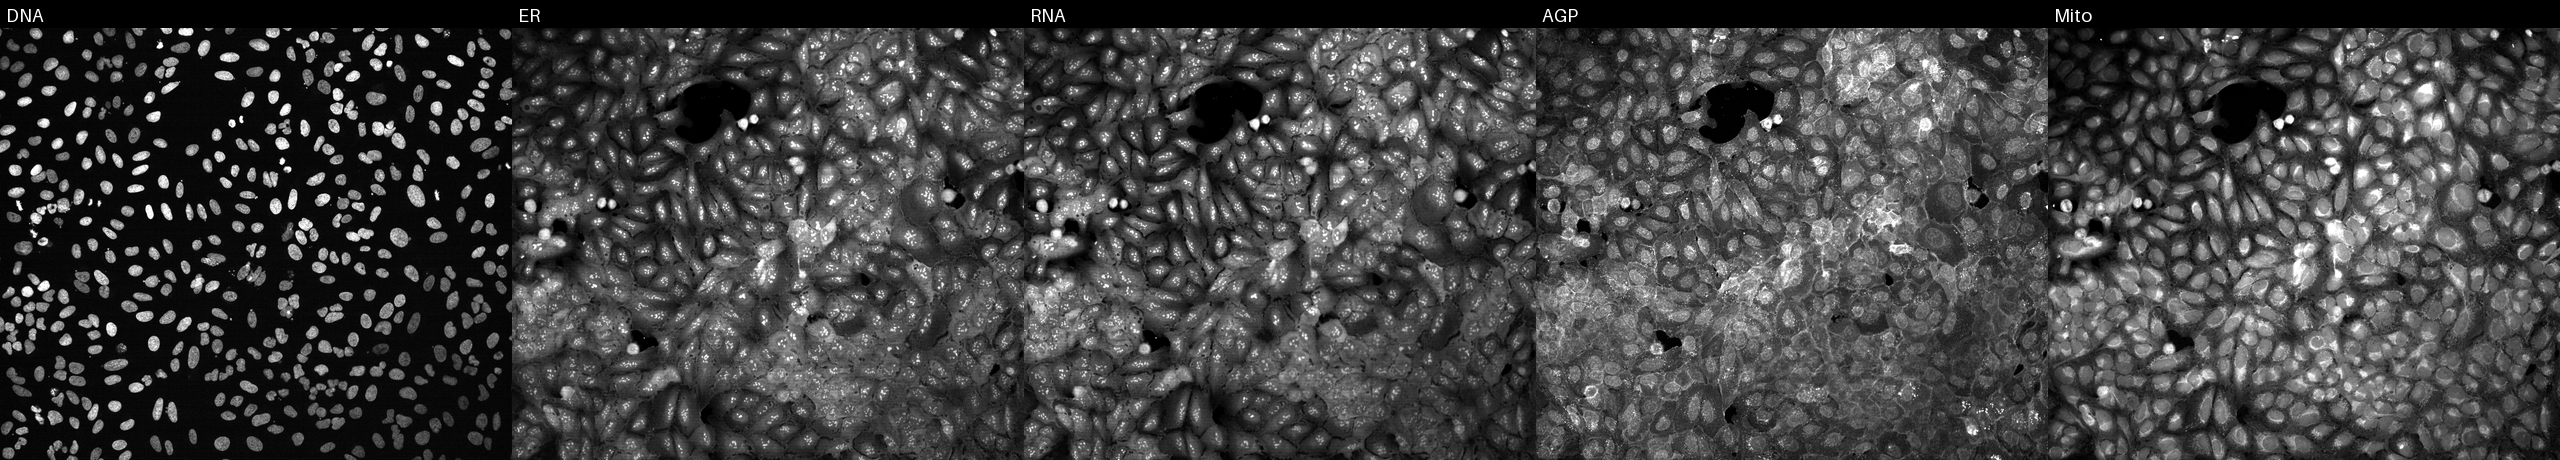
High-content fluorescence microscopy (Cell Painting). Cell line: U2OS. Perturbation: with RABGGTA knocked out by CRISPR (JUMP id JCP2022_805792). The five panels, left to right, show DNA (nuclei); ER (endoplasmic reticulum); RNA (nucleoli and cytoplasmic RNA); AGP (actin cytoskeleton, Golgi, and plasma membrane); Mito (mitochondria). Source 13, plate CP-CC9-R1-02, well A22.